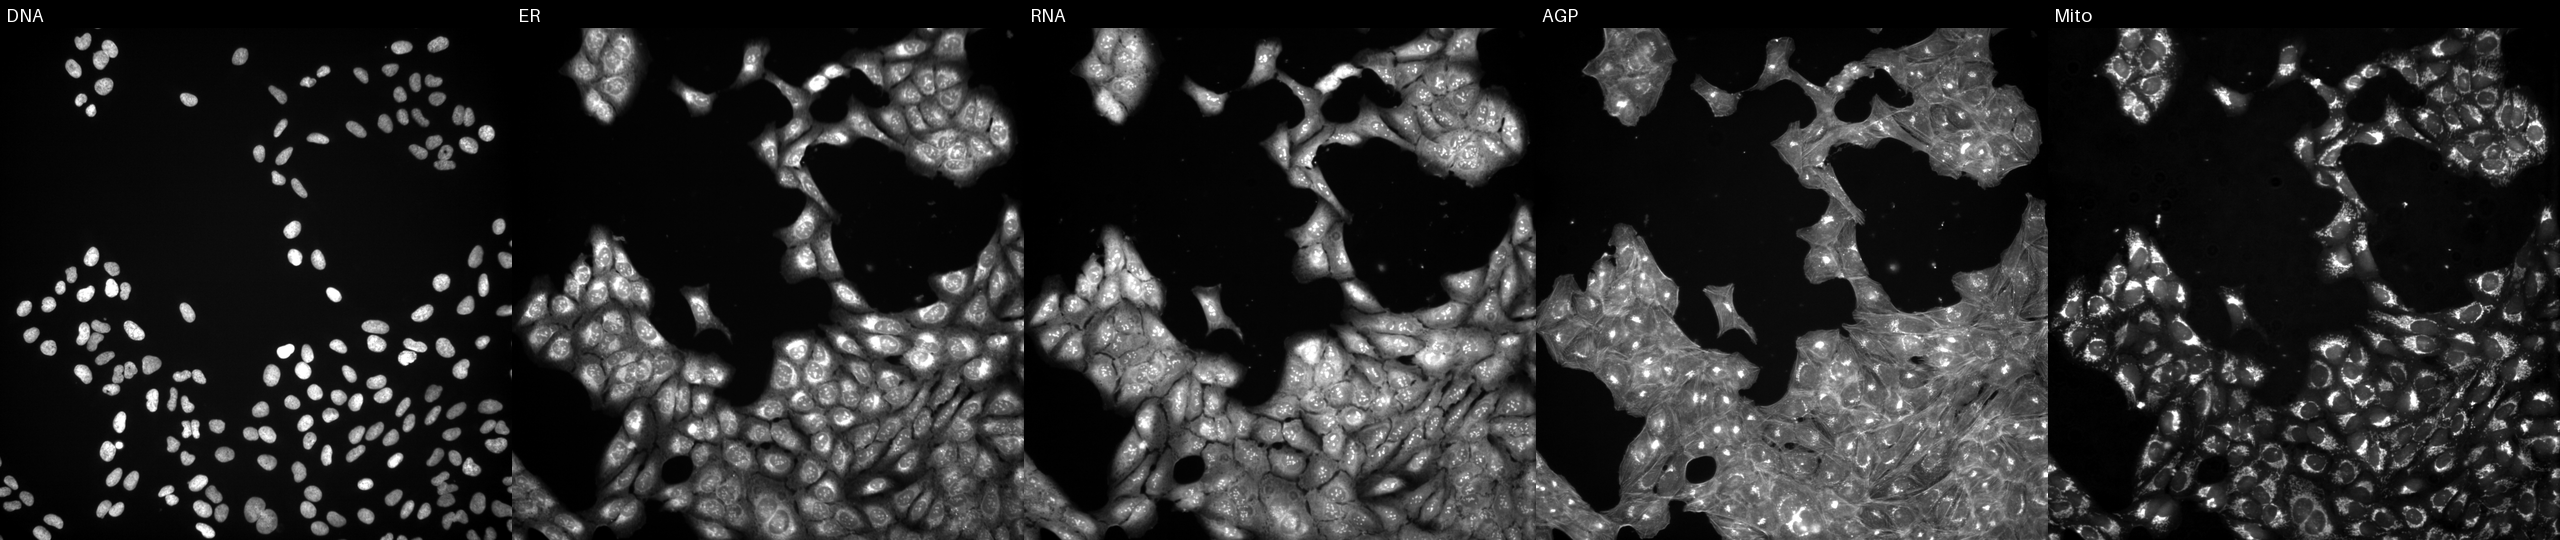
JUMP Cell Painting — COMPOUND plate. U2OS cells exposed to a small-molecule compound (InChIKey NUOJETVSCSIFPX-UHFFFAOYSA-N). Panels show, left to right, DNA, ER, RNA, AGP, and Mito.